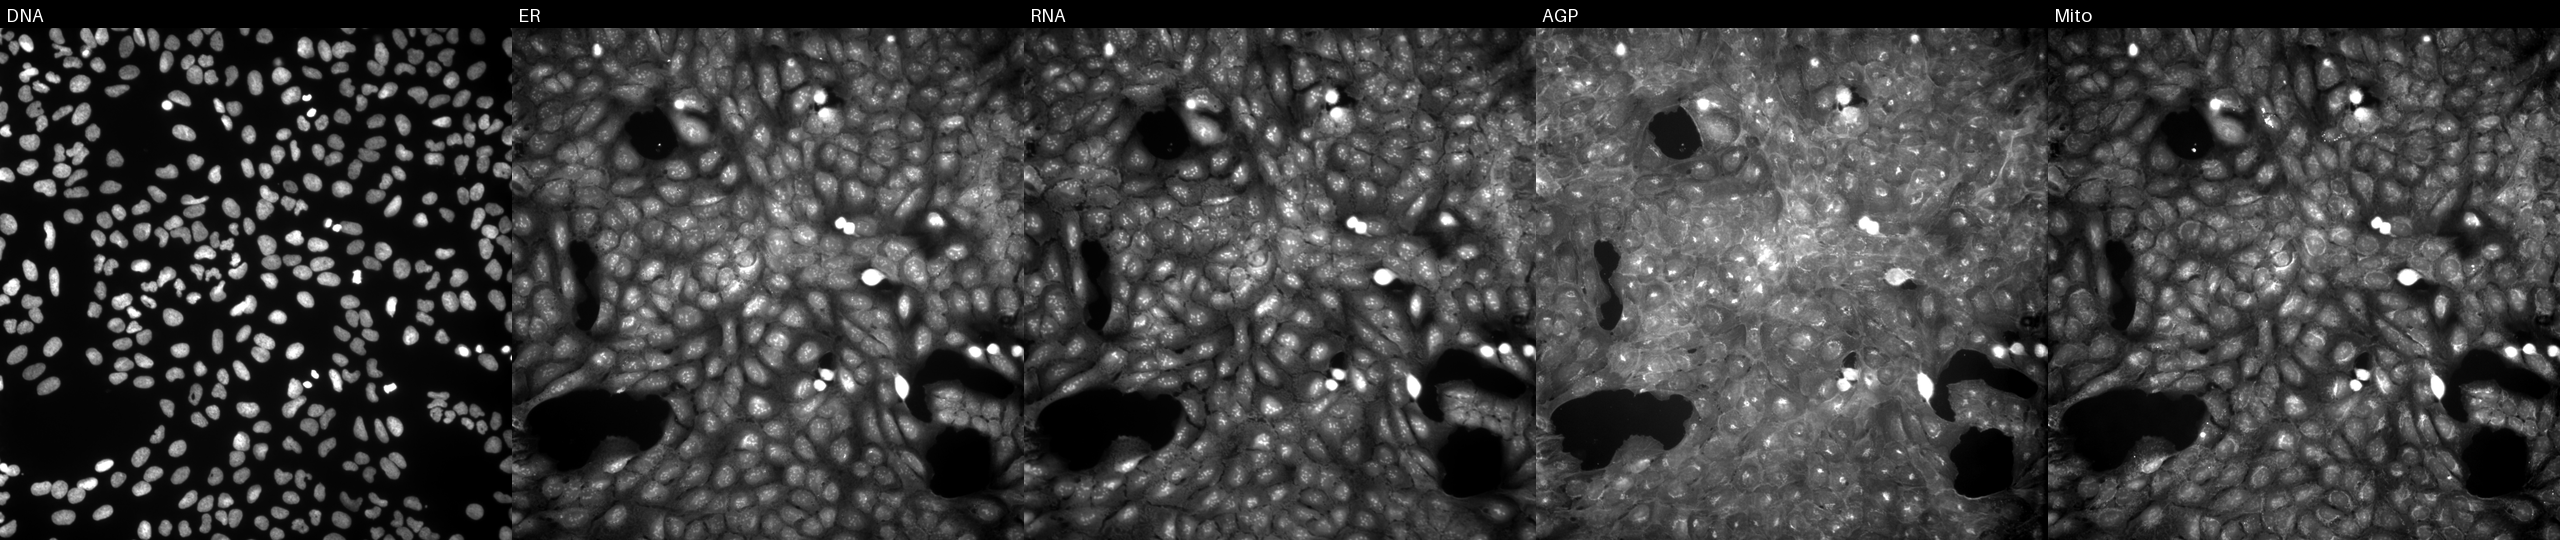
U2OS cells, Cell Painting assay, treated with DMSO vehicle only (negative control) (JUMP id JCP2022_033924). The five panels, left to right, show Hoechst 33342, concanavalin A, SYTO 14, phalloidin and WGA, MitoTracker. Each panel is percentile-stretched 16-bit fluorescence. Source 9, plate GR00003381, well L23.